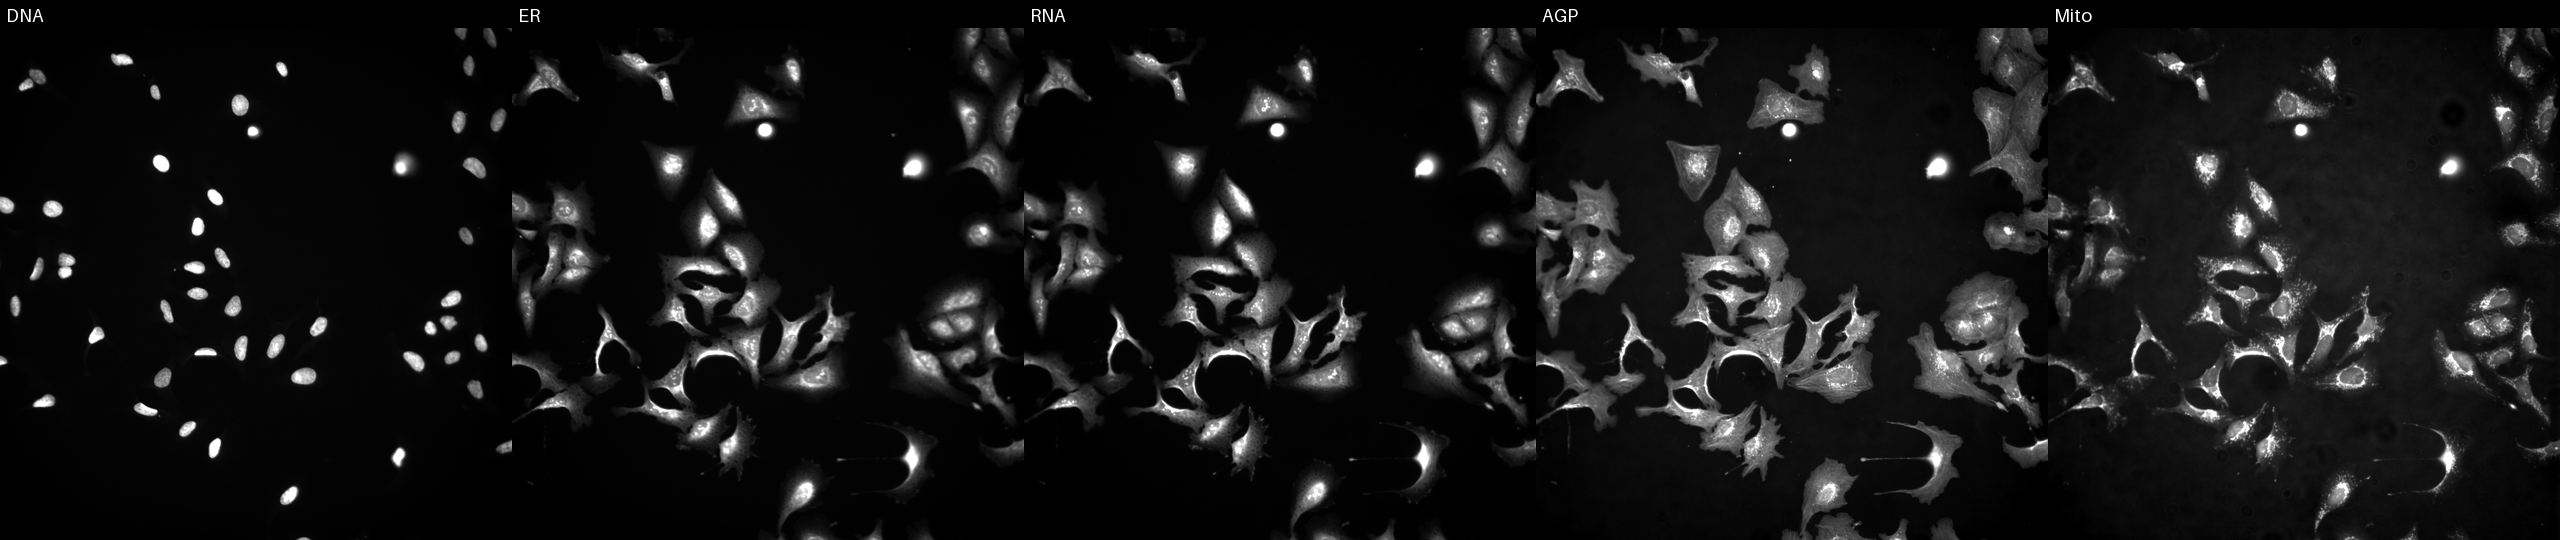
JUMP Cell Painting — ORF plate. U2OS cells overexpressing MAPK4 via ORF transduction (JUMP id JCP2022_913826). Panels show, left to right, Hoechst 33342, concanavalin A, SYTO 14, phalloidin and WGA, MitoTracker.